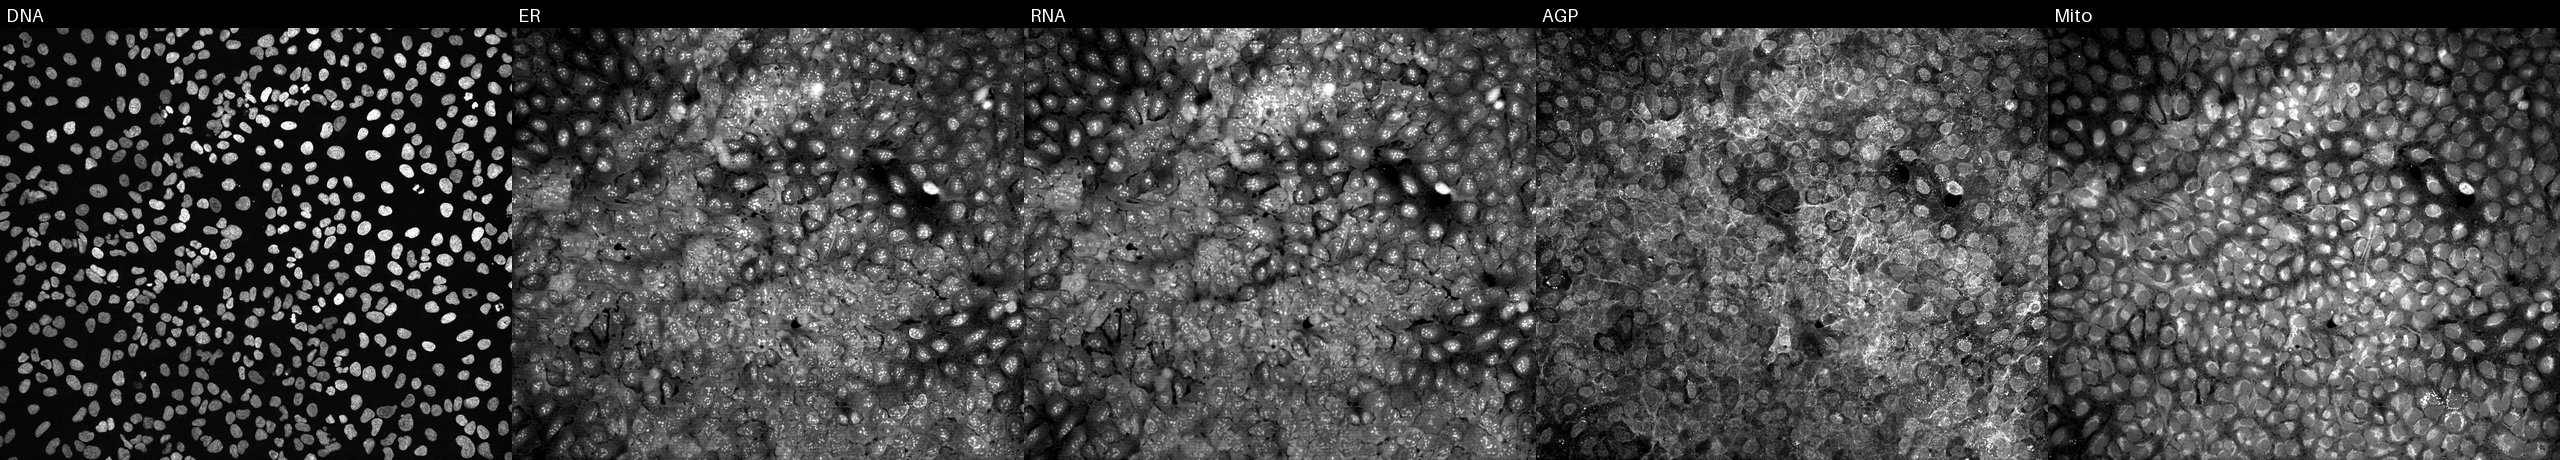
JUMP Cell Painting — CRISPR plate. U2OS cells with no CRISPR guide (negative control). From left to right: DNA, ER, RNA, AGP, and Mito.